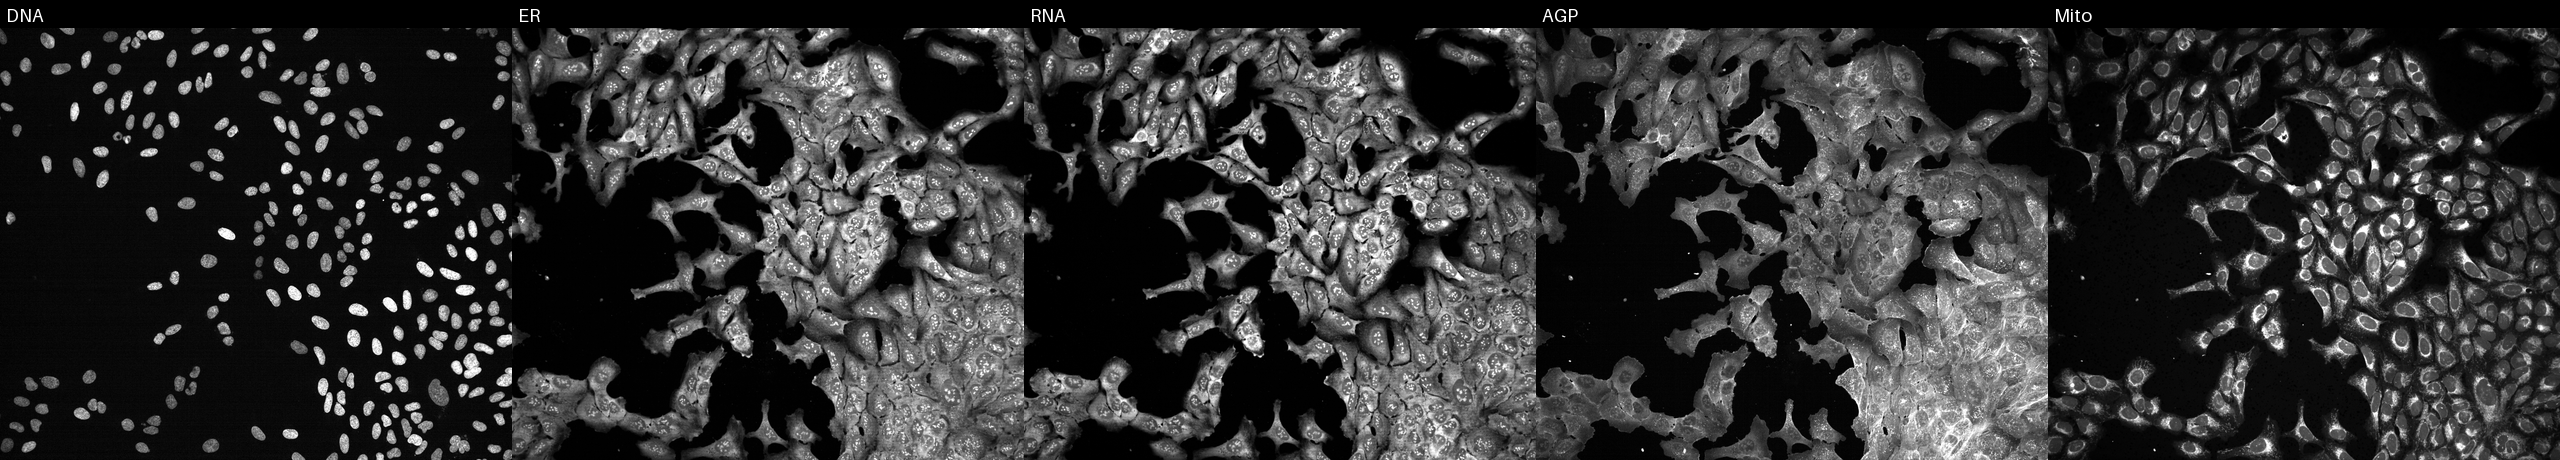
From left to right: Hoechst 33342, concanavalin A, SYTO 14, phalloidin and WGA, MitoTracker. U2OS osteosarcoma cells with NAA15 knocked out by CRISPR. Cell Painting assay, JUMP-CP dataset.